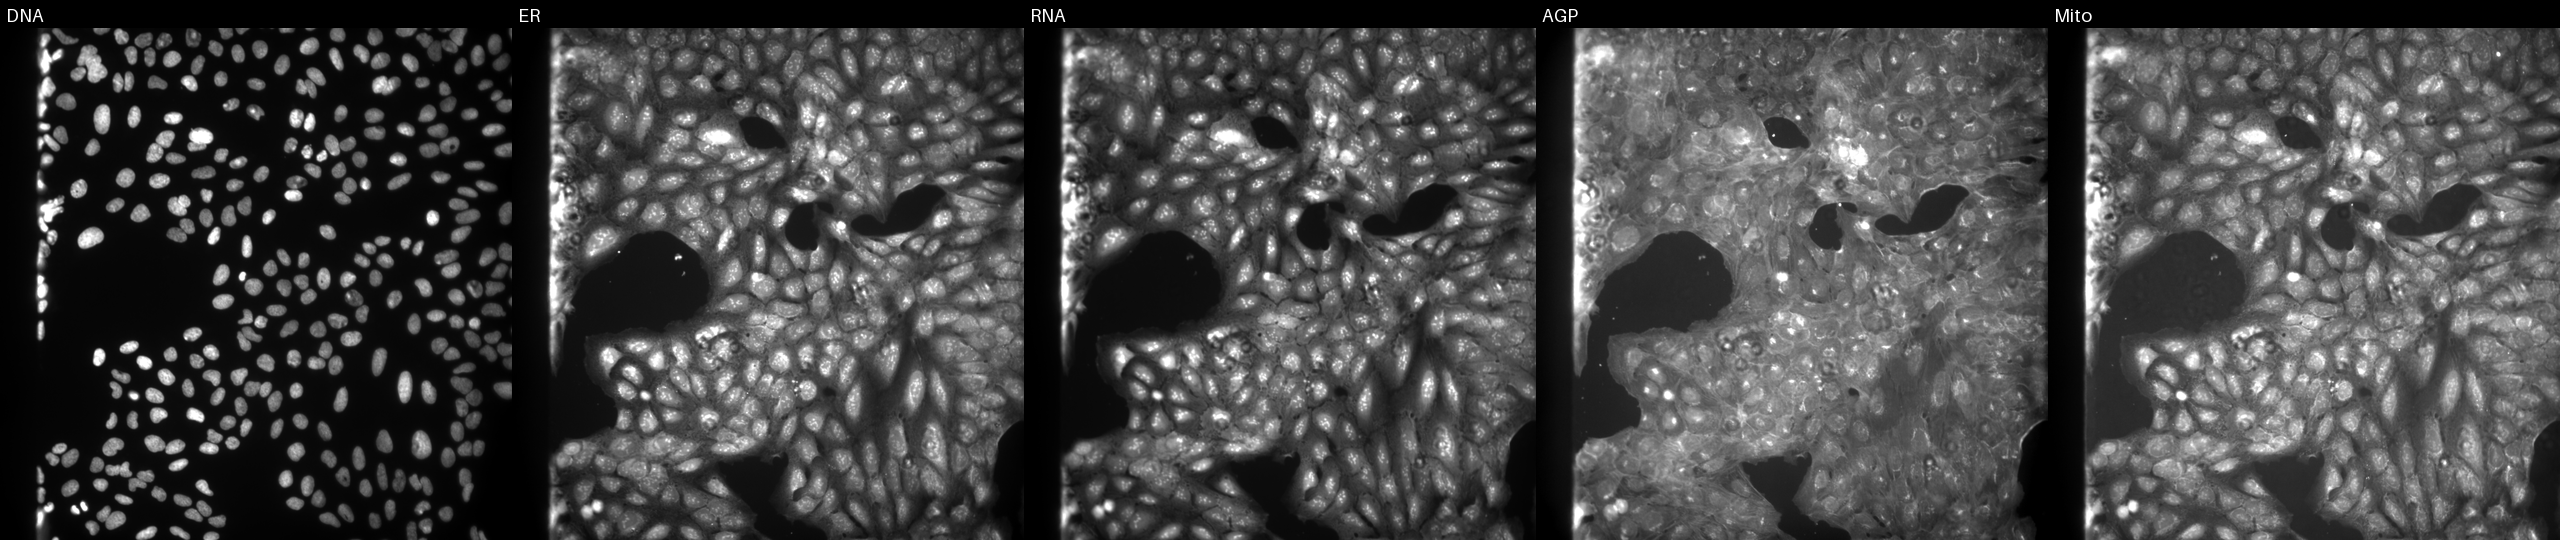
High-content fluorescence microscopy (Cell Painting). Cell line: U2OS. Perturbation: exposed to a small-molecule compound (InChIKey IRHALWJVYZFURZ-UHFFFAOYSA-N). From left to right: DNA, ER, RNA, AGP, and Mito. Source 9, plate GR00003382, well B06.